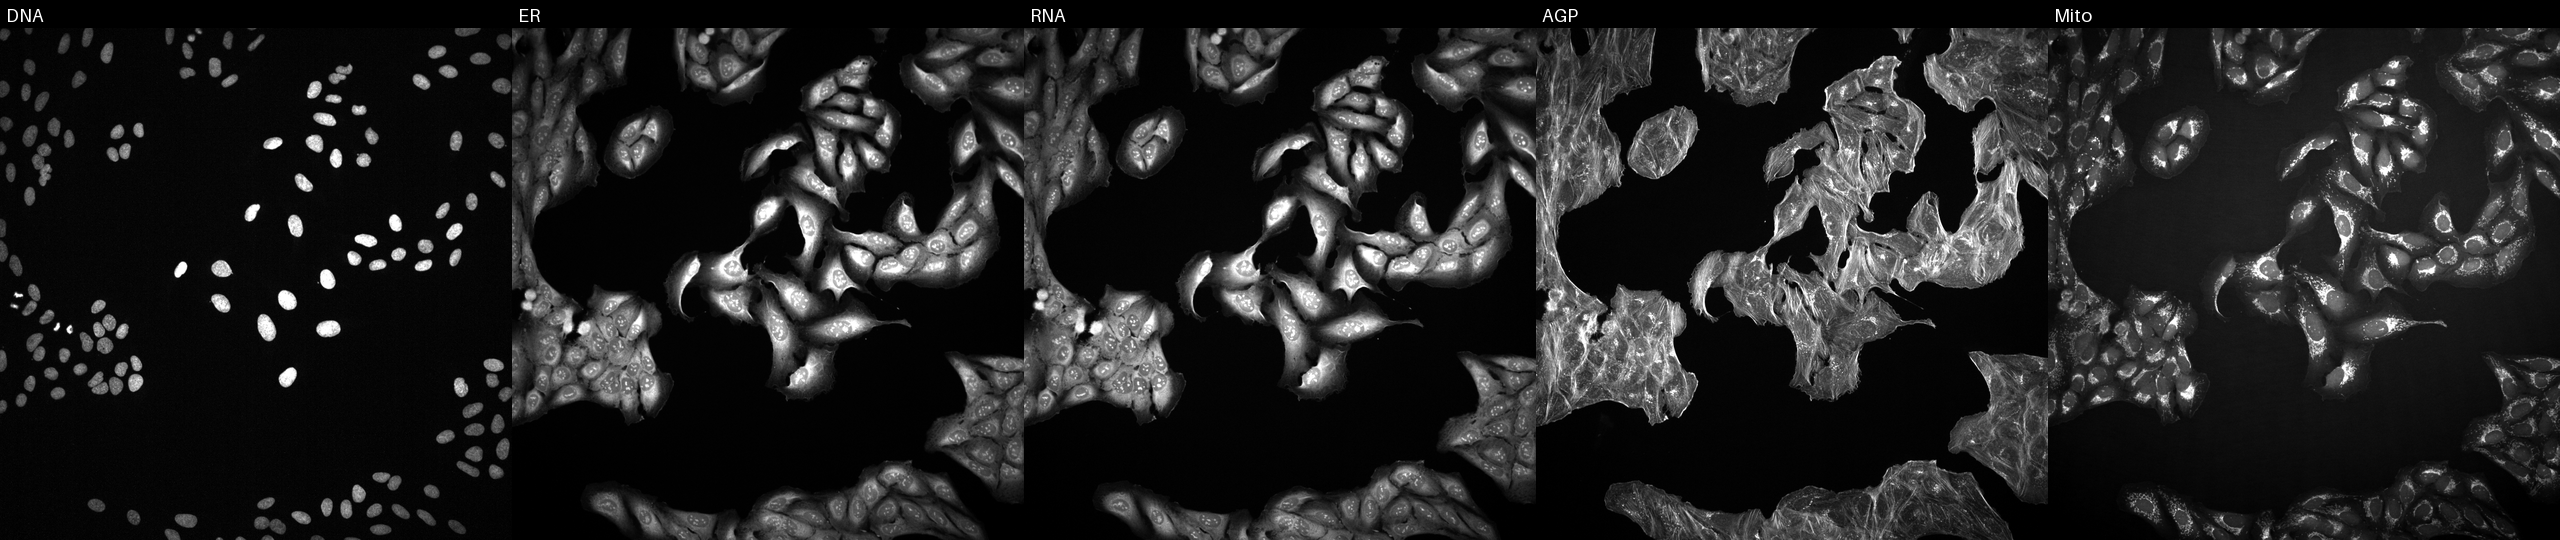
JUMP Cell Painting — TARGET2 plate. U2OS cells exposed to a small-molecule compound [SMILES: Cc1cc(C(=O)Cn2cc(C#N)ccc2=O)c(C)n1Cc1ccccc1]. Panels show, left to right, DNA, ER, RNA, AGP, and Mito.